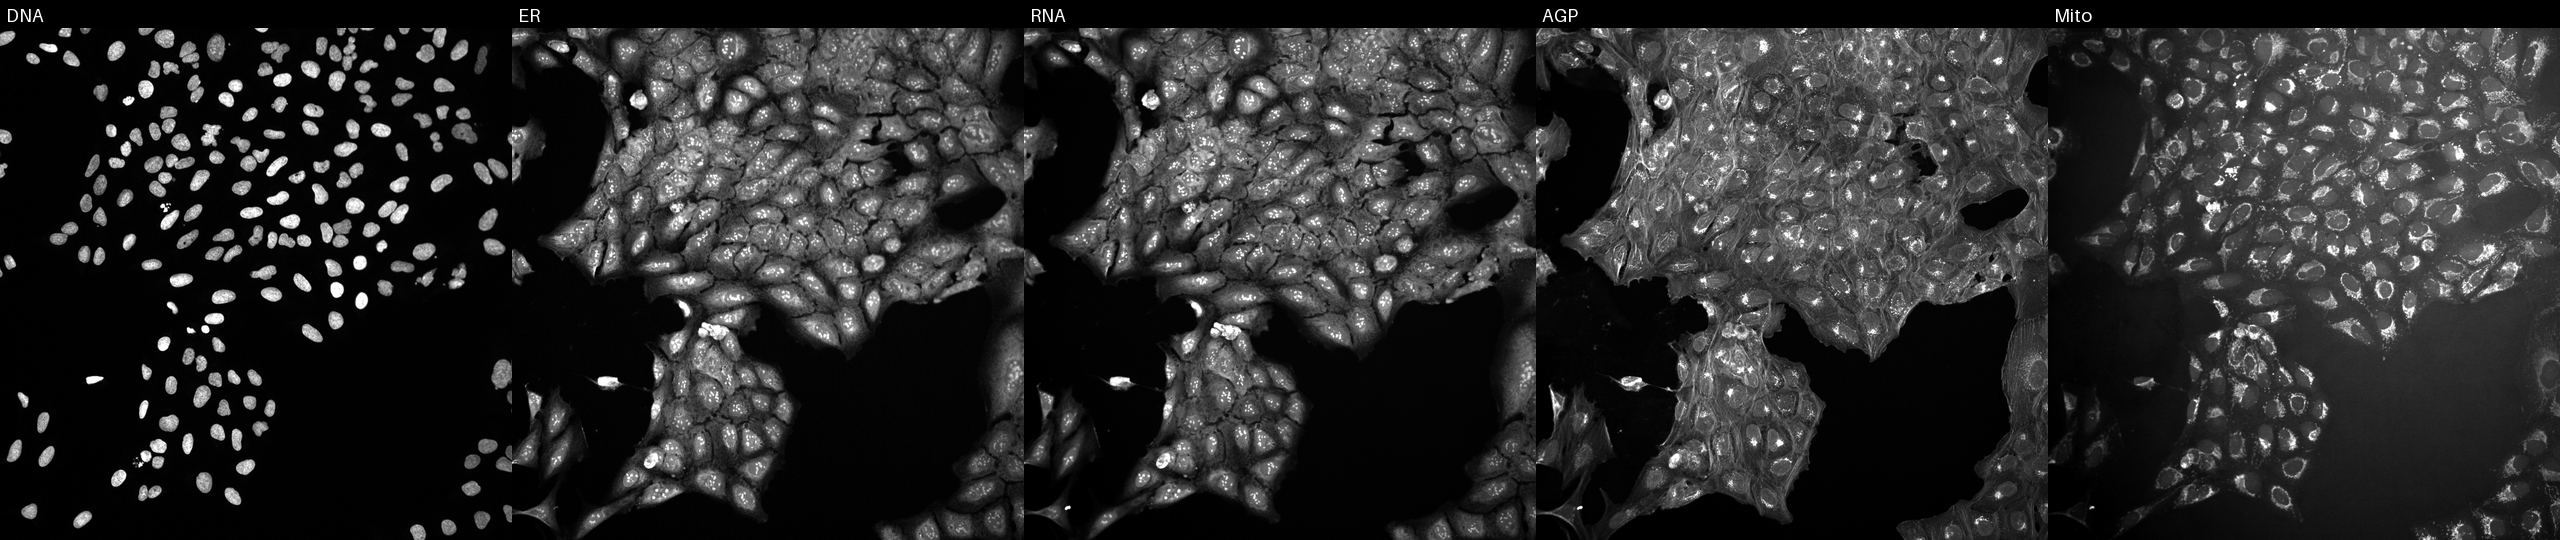
This image strip shows the five Cell Painting channels for a single field of U2OS cells in an empty control well (no perturbation) (JUMP id JCP2022_999999). The five panels, left to right, show DNA (nuclei); ER (endoplasmic reticulum); RNA (nucleoli and cytoplasmic RNA); AGP (actin cytoskeleton, Golgi, and plasma membrane); Mito (mitochondria).